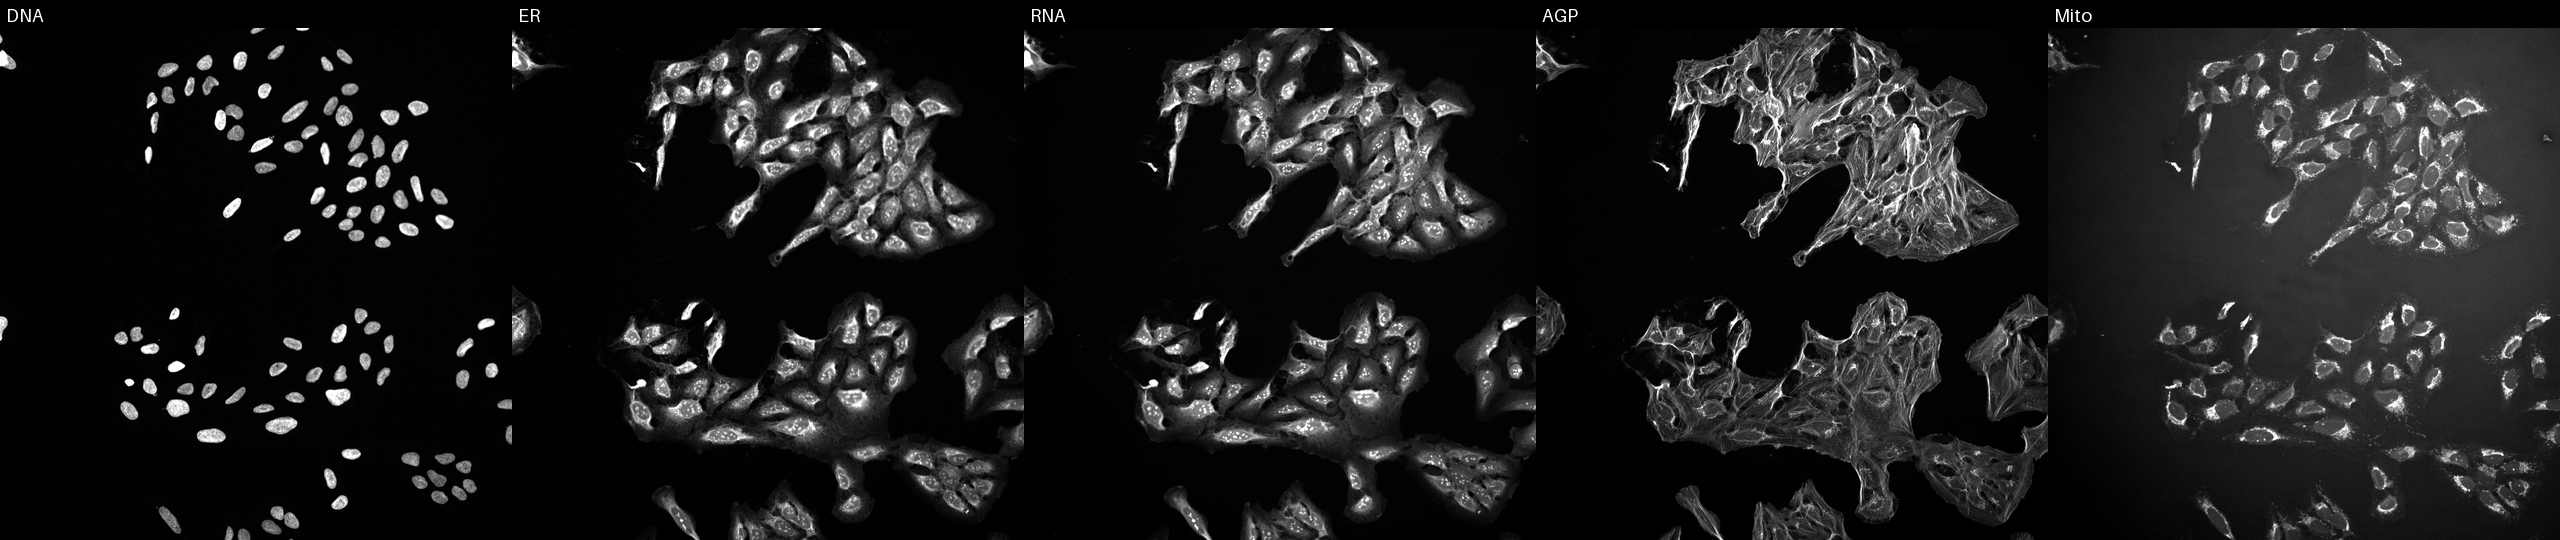
Five-channel Cell Painting image of U2OS cells exposed to a small-molecule compound (InChIKey CMSMOCZEIVJLDB-UHFFFAOYSA-N) (JUMP id JCP2022_012146). From left to right: Hoechst 33342, concanavalin A, SYTO 14, phalloidin and WGA, MitoTracker.